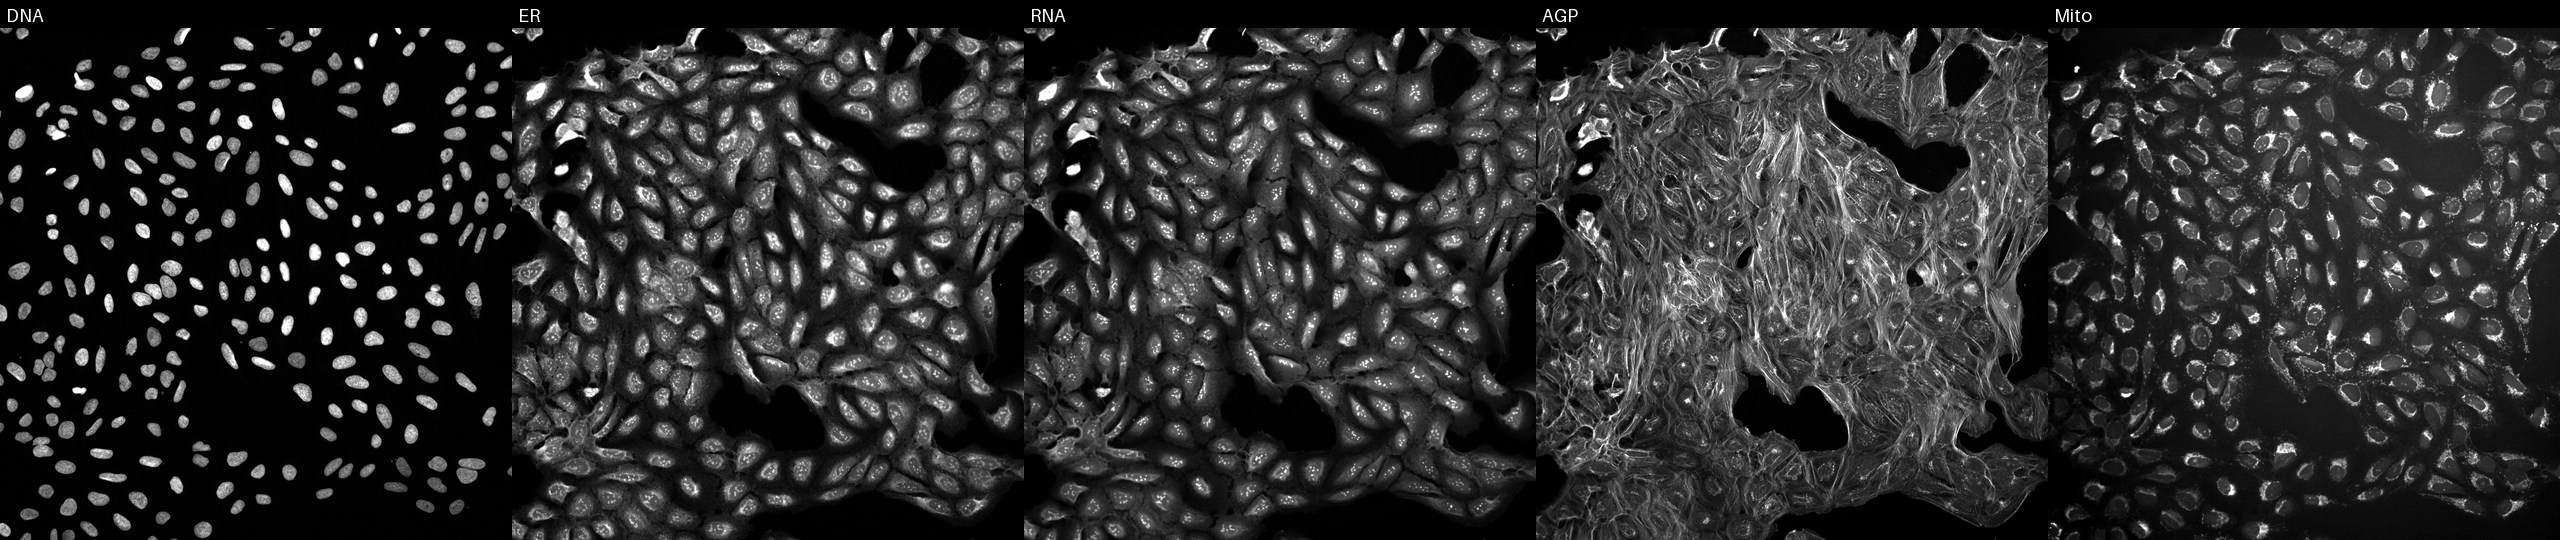
High-content fluorescence microscopy (Cell Painting). Cell line: U2OS. Perturbation: treated with a small-molecule compound. Channels (left→right): DNA, ER, RNA, AGP, and Mito. Source 10, plate Dest210727-153003, well G09.